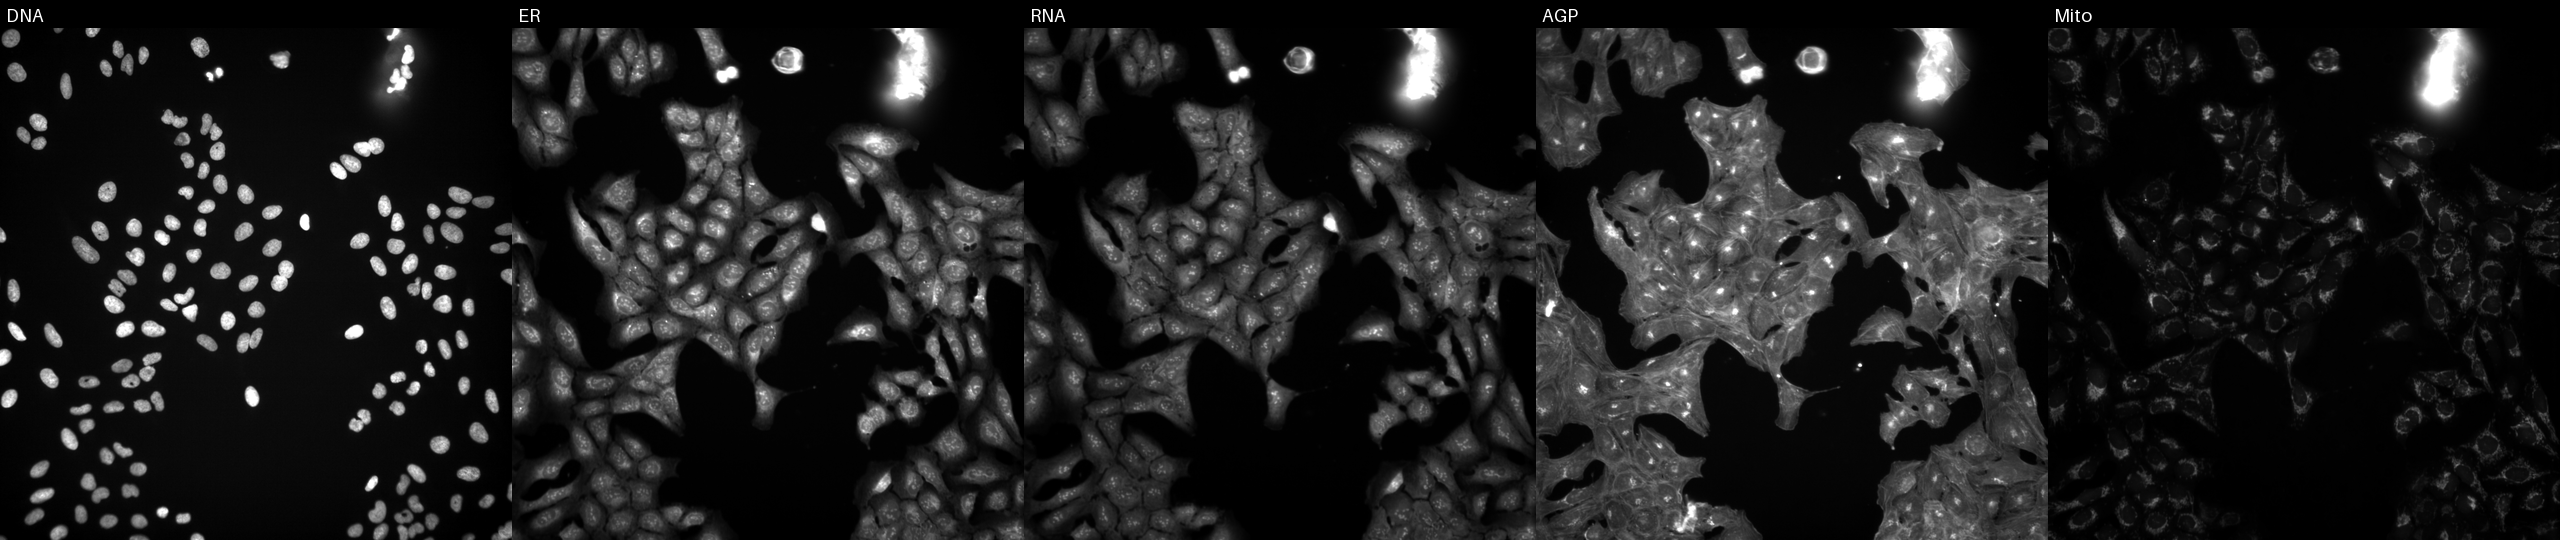
Five-channel Cell Painting image of U2OS cells treated with a small-molecule compound (InChIKey IBAQFPQHRJAVAV-UHFFFAOYSA-N). From left to right: DNA (nuclei); ER (endoplasmic reticulum); RNA (nucleoli and cytoplasmic RNA); AGP (actin cytoskeleton, Golgi, and plasma membrane); Mito (mitochondria). Source 3, plate JCPQC051, well F17.